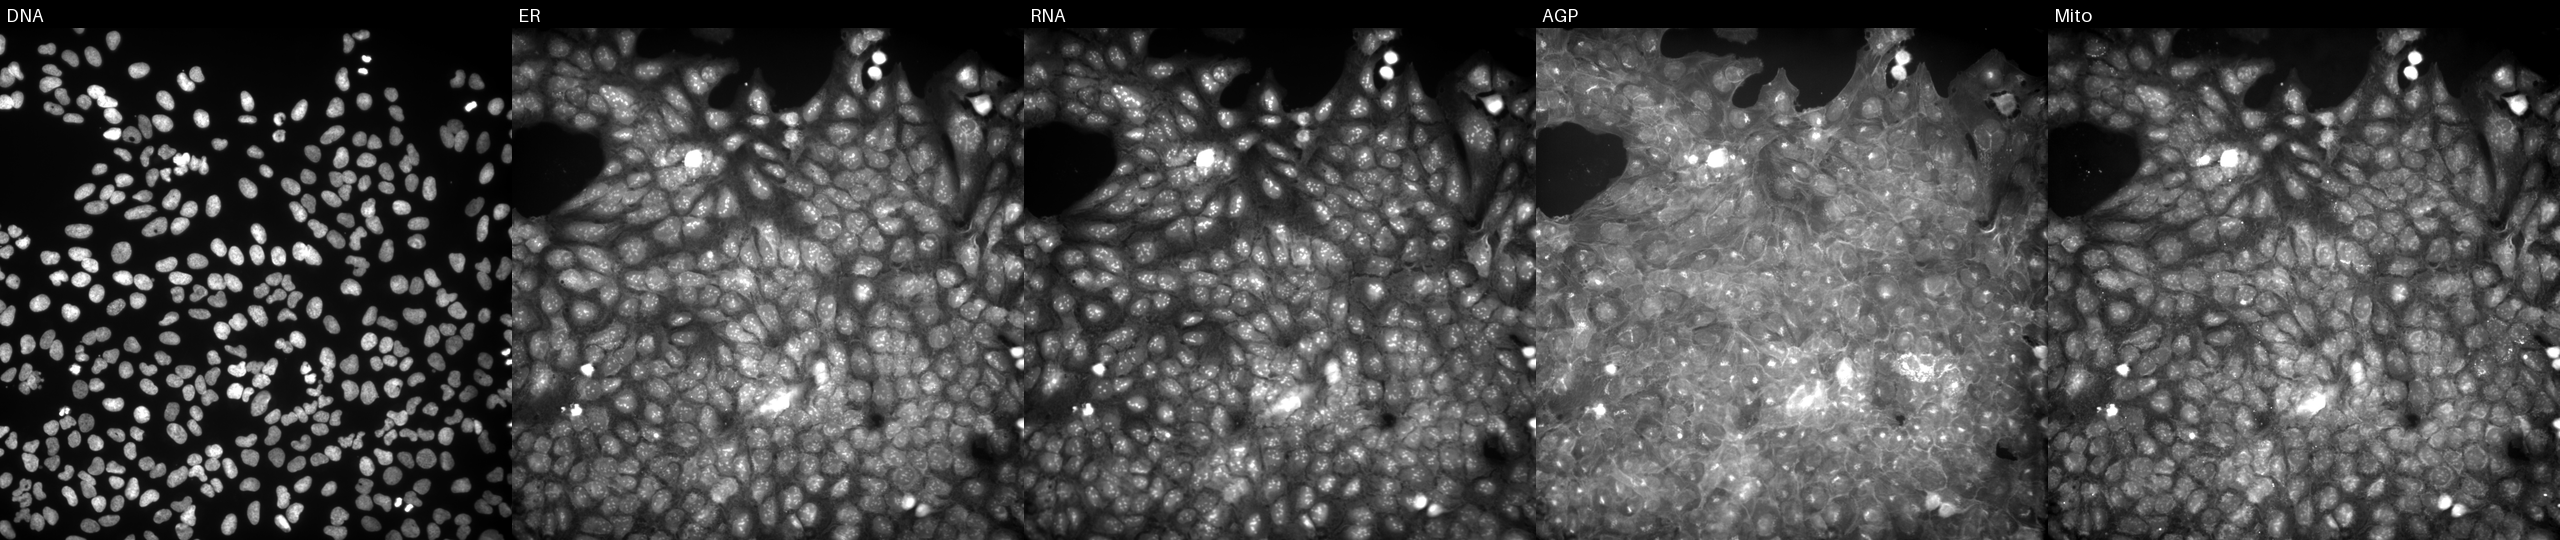
The five panels, left to right, show DNA (nuclei); ER (endoplasmic reticulum); RNA (nucleoli and cytoplasmic RNA); AGP (actin cytoskeleton, Golgi, and plasma membrane); Mito (mitochondria). U2OS osteosarcoma cells treated with a small-molecule compound (InChIKey QQJSQCXEFBNJIZ-UHFFFAOYSA-N) [SMILES: Brc1ccc(-c2cc3ccccn3c2)cc1]. Cell Painting assay, JUMP-CP dataset.